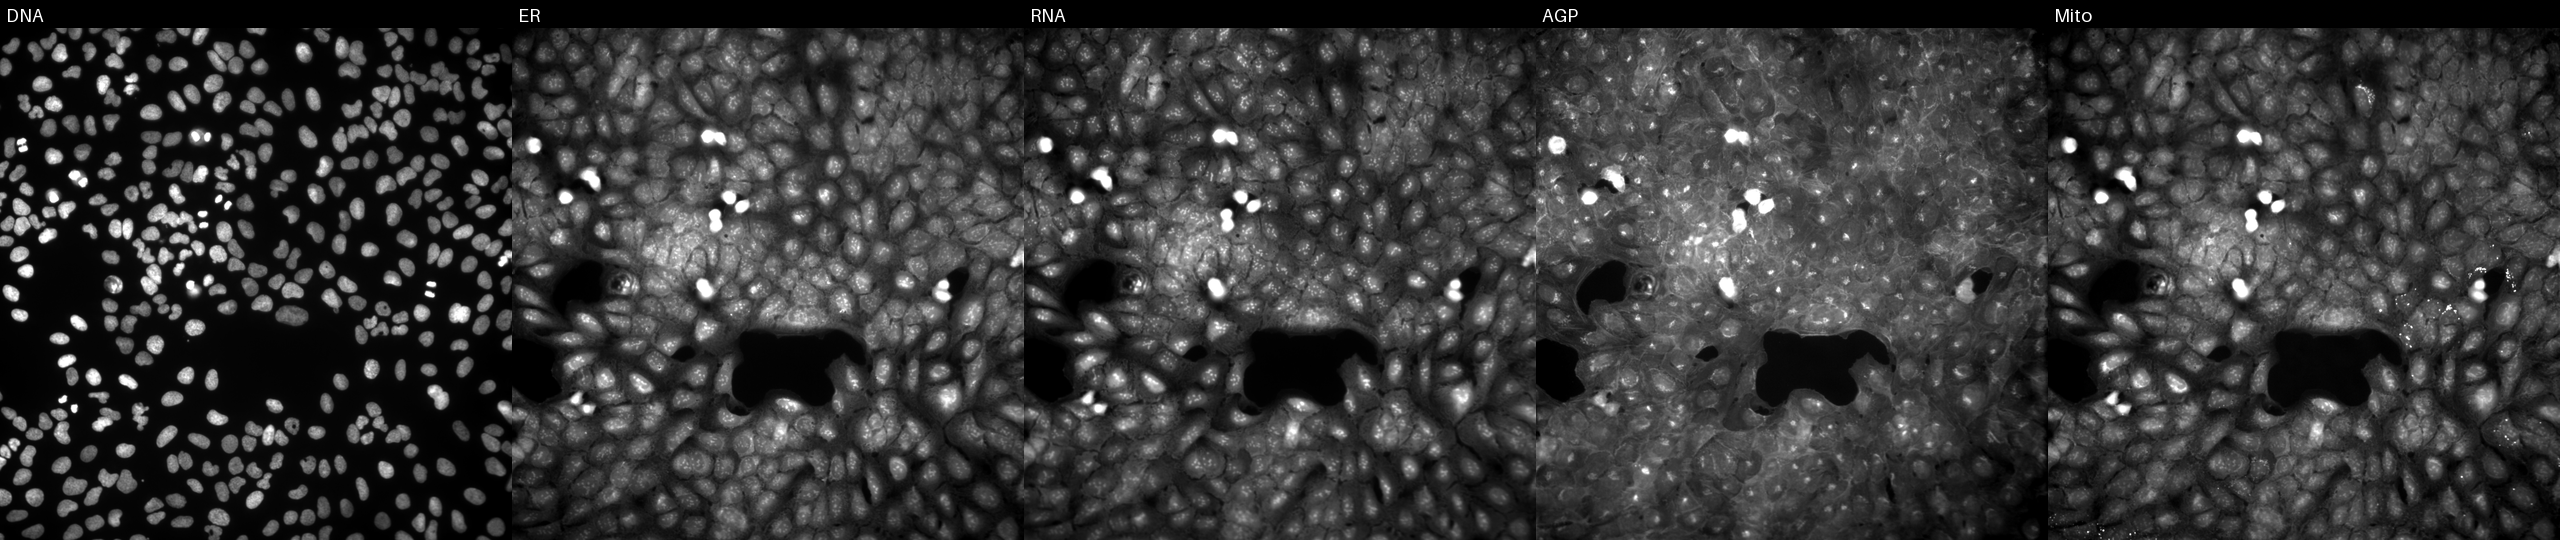
JUMP Cell Painting — COMPOUND plate. U2OS cells treated with a small-molecule compound (InChIKey RRUDGEAOXYTWMH-UHFFFAOYSA-N) [SMILES: CCOC(=O)C(=O)Nc1sc2c(c1C(=O)OCC)CC(C)(C)OC2] (JUMP id JCP2022_080326). Panels show, left to right, DNA, ER, RNA, AGP, and Mito.